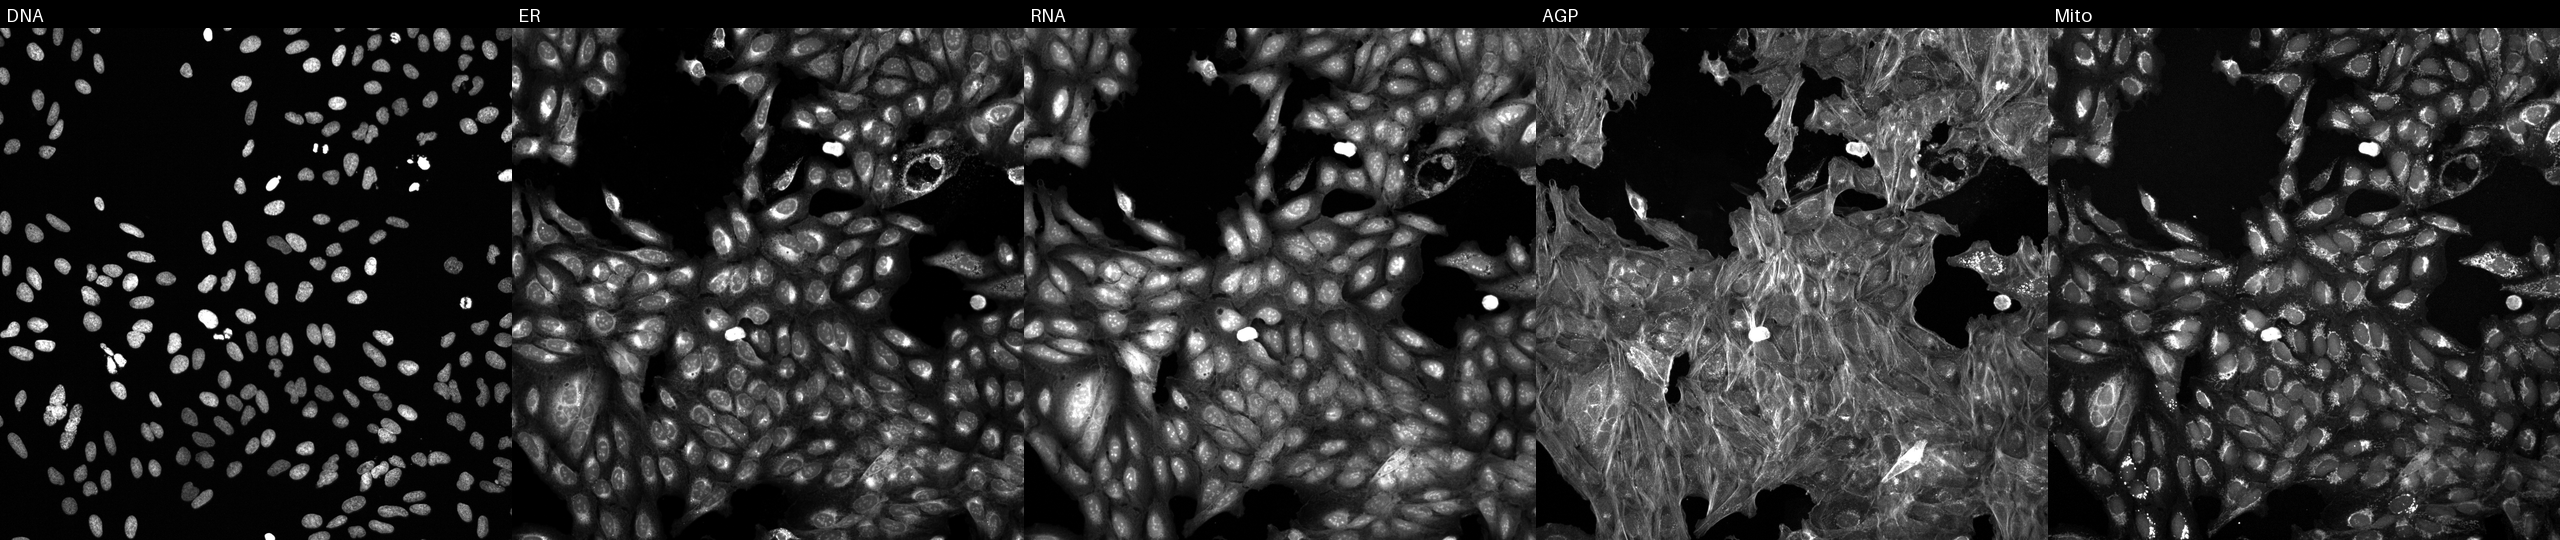
Five-channel Cell Painting image of U2OS cells treated with a small-molecule compound (InChIKey ALOBUEHUHMBRLE-UHFFFAOYSA-N) [SMILES: CCCCCCCN(CC)CCCC(O)c1ccc(NS(C)(=O)=O)cc1]. Channels (left→right): DNA, ER, RNA, AGP, and Mito. Source 6, plate 110000294901, well K20.